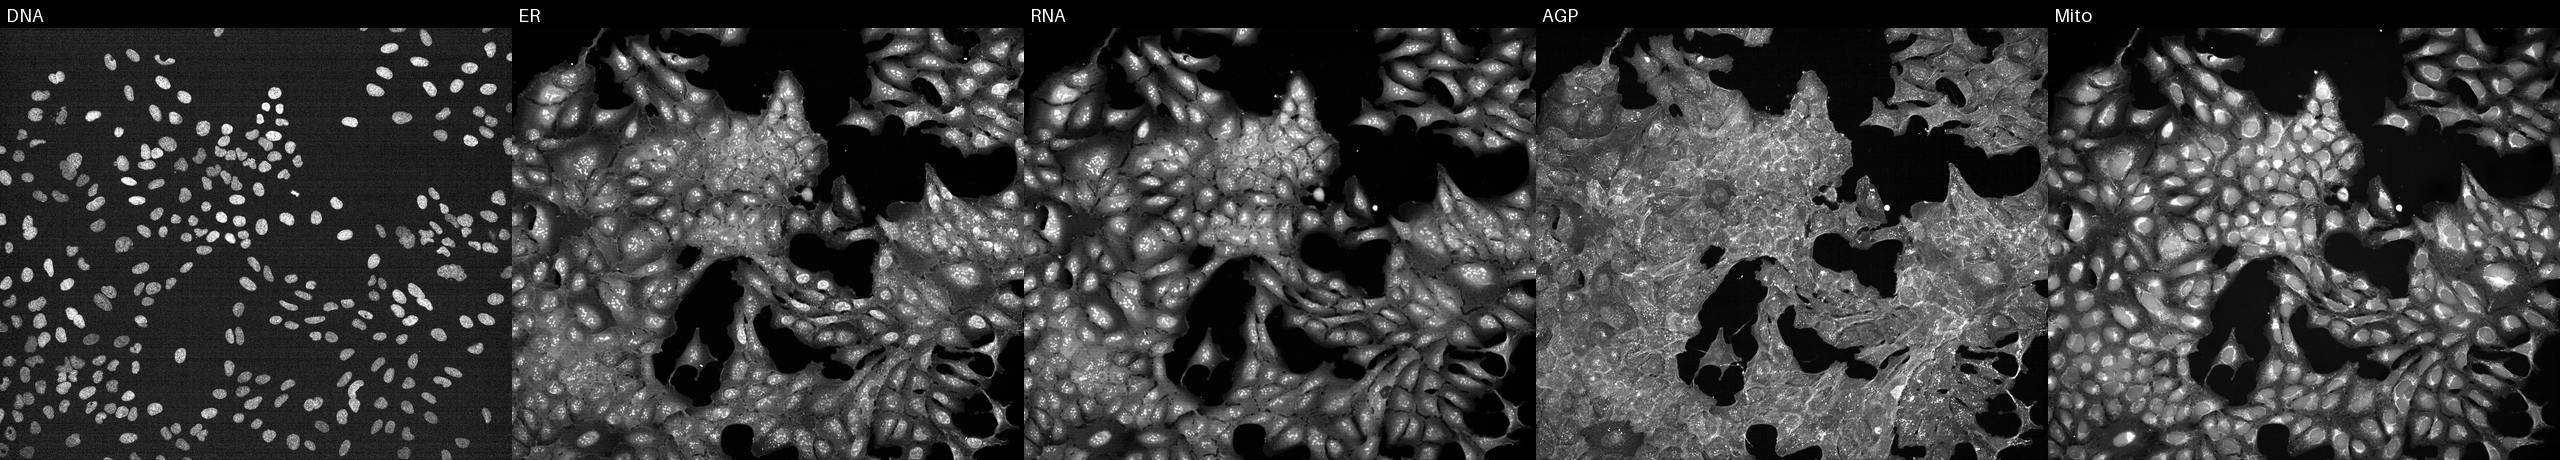
JUMP Cell Painting — TARGET2 plate. U2OS cells perturbed with a small-molecule compound (InChIKey RYEFFICCPKWYML-UHFFFAOYSA-N) (JUMP id JCP2022_081496). The five panels, left to right, show DNA, ER, RNA, AGP, and Mito.